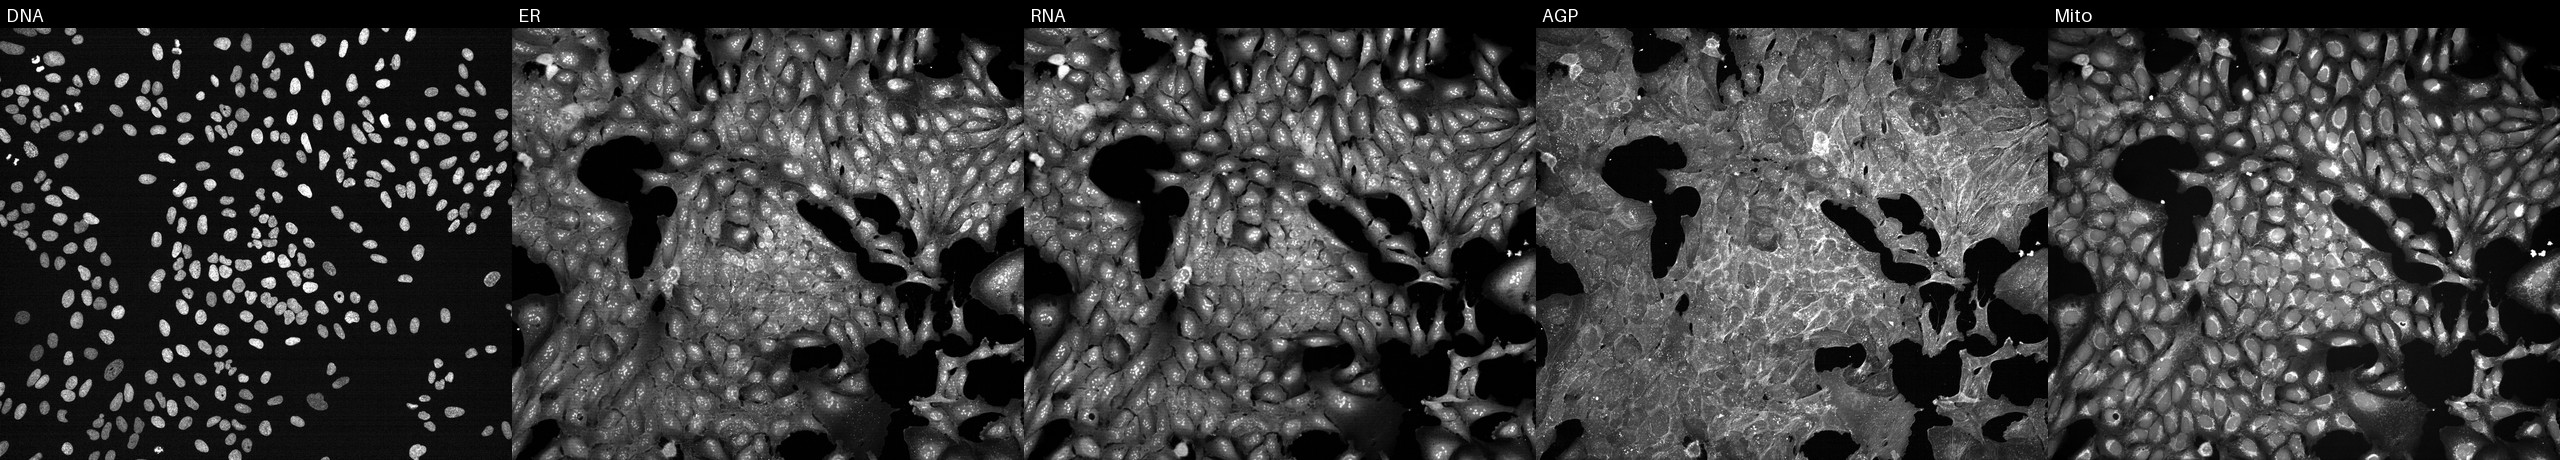
U2OS cells, Cell Painting assay, exposed to a small-molecule compound (InChIKey GVJHHUAWPYXKBD-UHFFFAOYSA-N) [SMILES: Cc1c(C)c2c(c(C)c1O)CCC(C)(CCCC(C)CCCC(C)CCCC(C)C)O2]. The five panels, left to right, show DNA (nuclei); ER (endoplasmic reticulum); RNA (nucleoli and cytoplasmic RNA); AGP (actin cytoskeleton, Golgi, and plasma membrane); Mito (mitochondria). Each panel is percentile-stretched 16-bit fluorescence. Source 7, plate CP2-SC1-25, well G09.